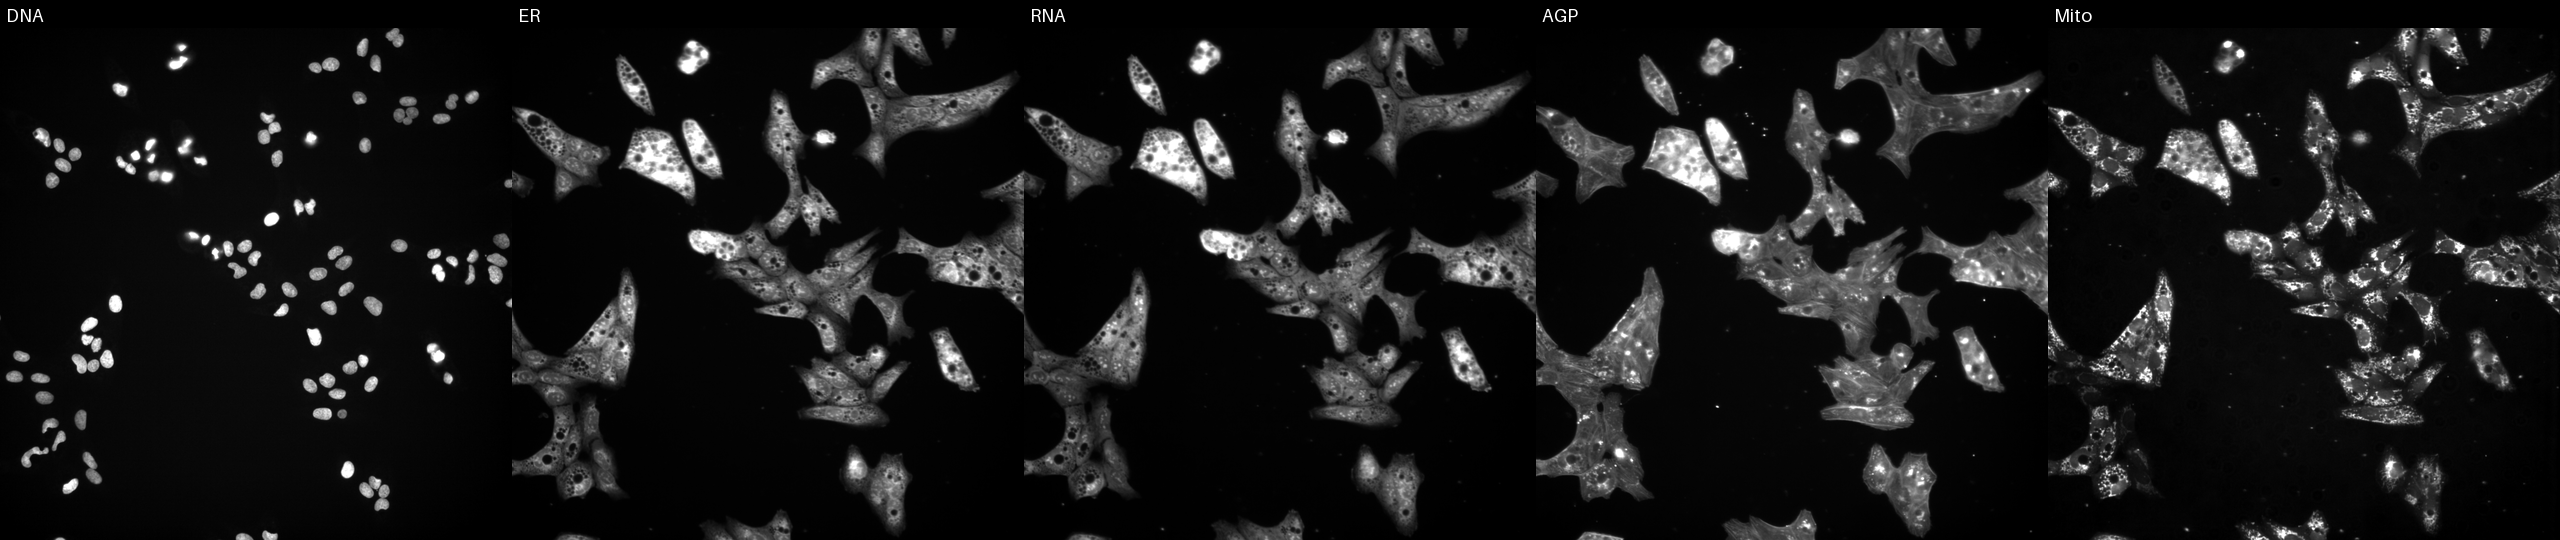
Channels (left→right): DNA, ER, RNA, AGP, and Mito. U2OS osteosarcoma cells perturbed with a small-molecule compound (InChIKey IYAWHQKBJHJKSP-UHFFFAOYSA-N) (JUMP id JCP2022_038095). Cell Painting assay, JUMP-CP dataset.